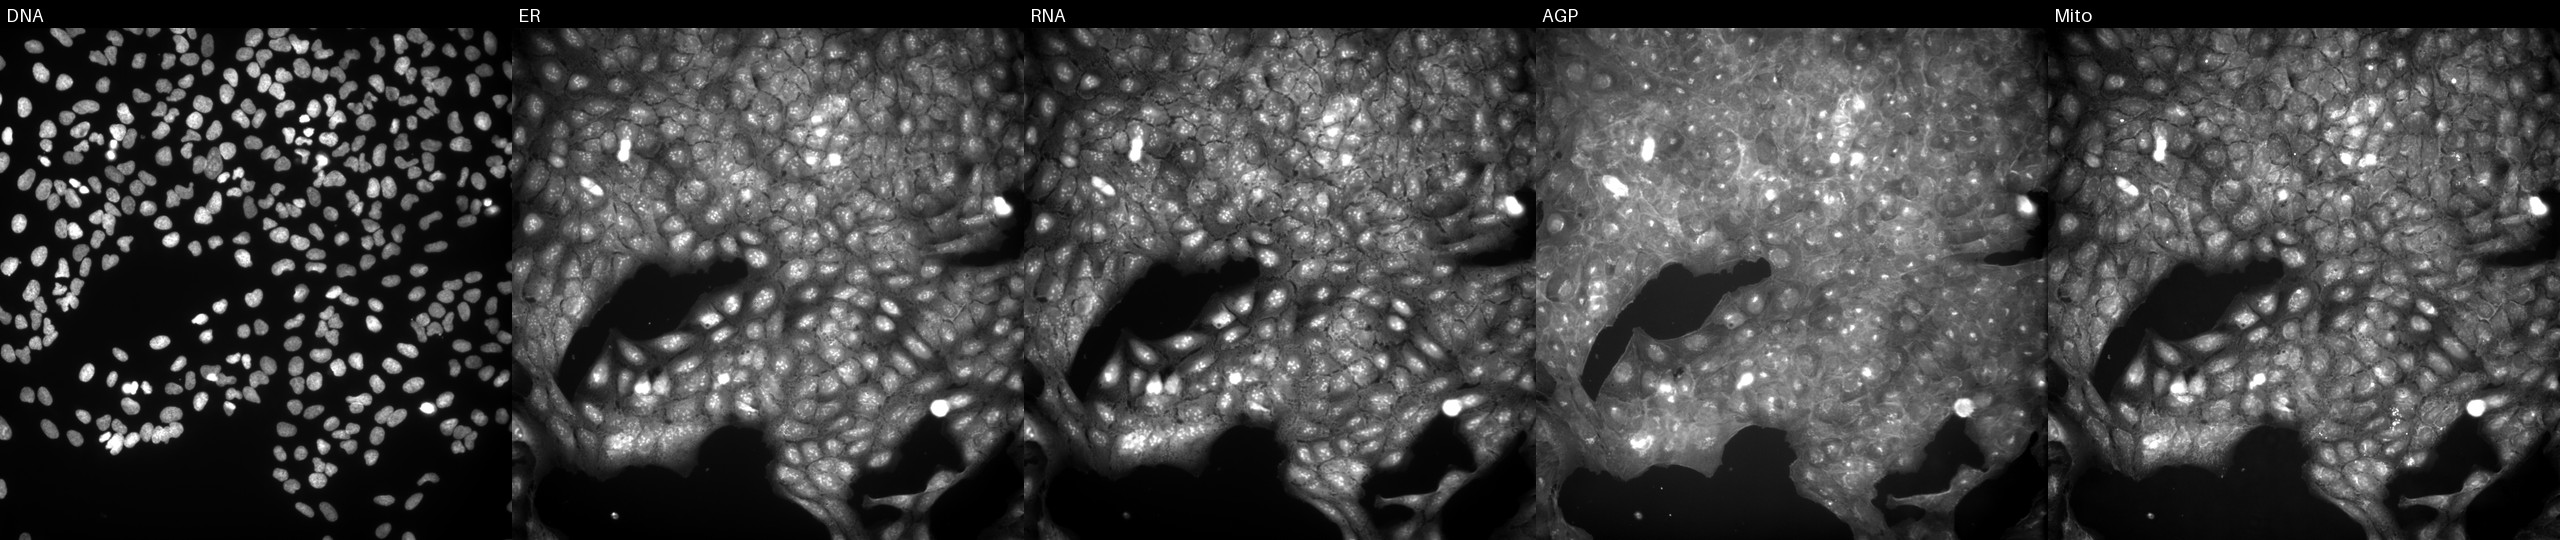
High-content fluorescence microscopy (Cell Painting). Cell line: U2OS. Perturbation: perturbed with a small-molecule compound. From left to right: DNA (nuclei); ER (endoplasmic reticulum); RNA (nucleoli and cytoplasmic RNA); AGP (actin cytoskeleton, Golgi, and plasma membrane); Mito (mitochondria). Source 9, plate GR00003382, well J33.